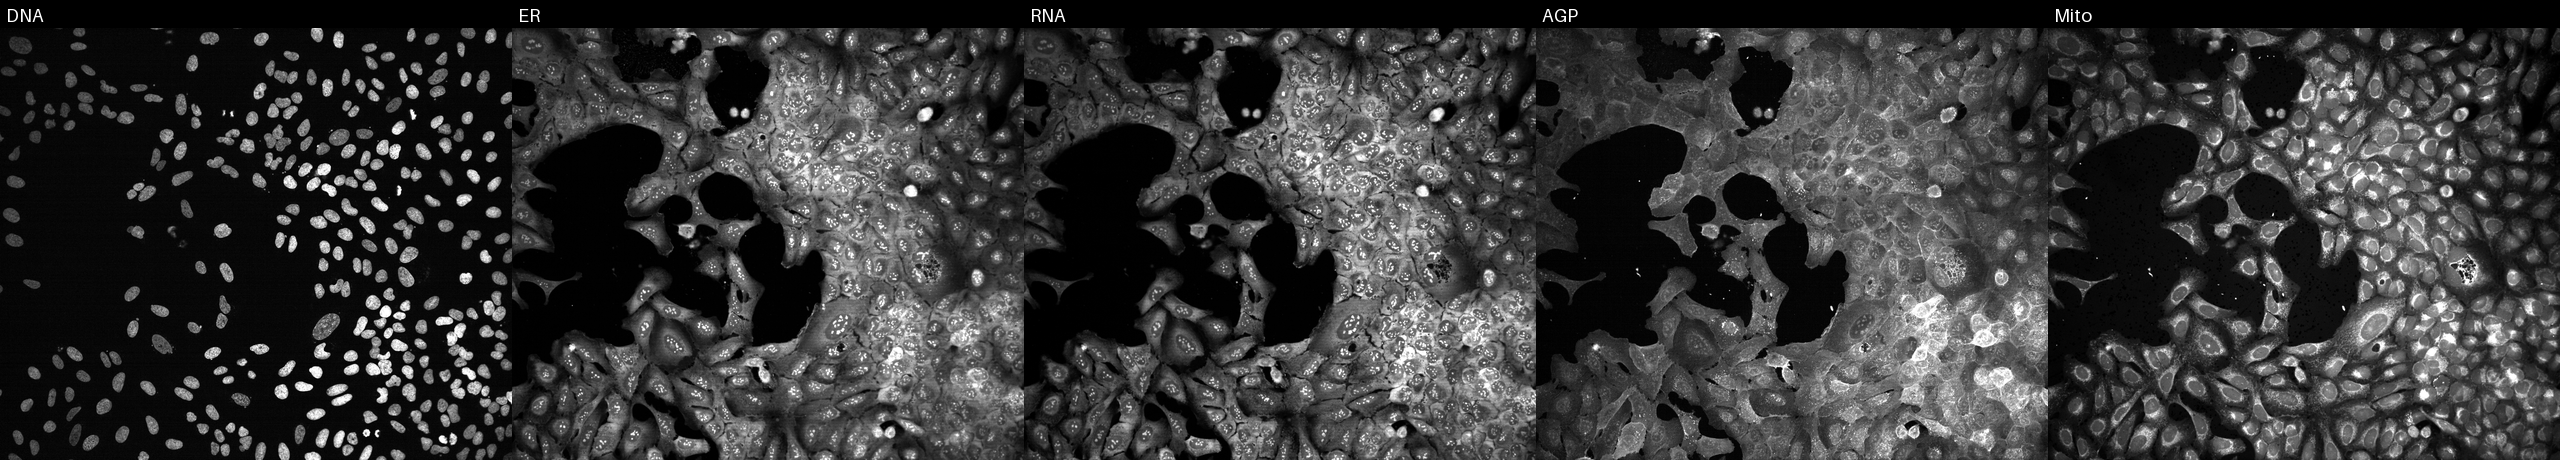
Five-channel Cell Painting image of U2OS cells with RAB1A knocked out by CRISPR. The five panels, left to right, show DNA (nuclei); ER (endoplasmic reticulum); RNA (nucleoli and cytoplasmic RNA); AGP (actin cytoskeleton, Golgi, and plasma membrane); Mito (mitochondria).